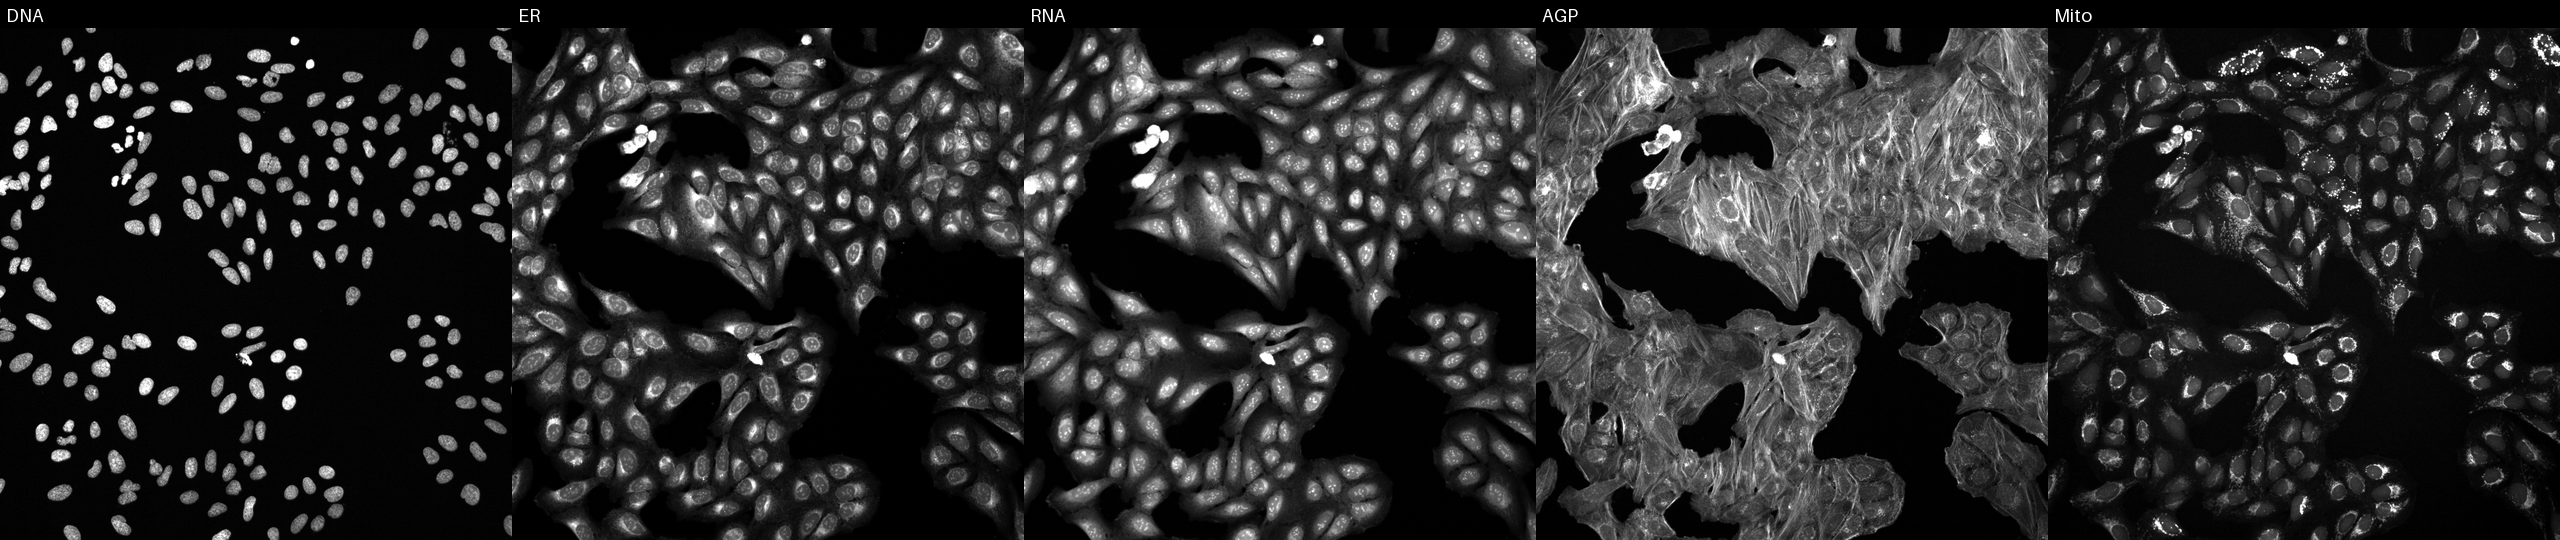
This image strip shows the five Cell Painting channels for a single field of U2OS cells perturbed with a small-molecule compound (InChIKey ATOFMOPIZFYBFV-UHFFFAOYSA-N) (JUMP id JCP2022_003776). Channels (left→right): DNA (nuclei); ER (endoplasmic reticulum); RNA (nucleoli and cytoplasmic RNA); AGP (actin cytoskeleton, Golgi, and plasma membrane); Mito (mitochondria). Source 6, plate 110000293082, well G14.